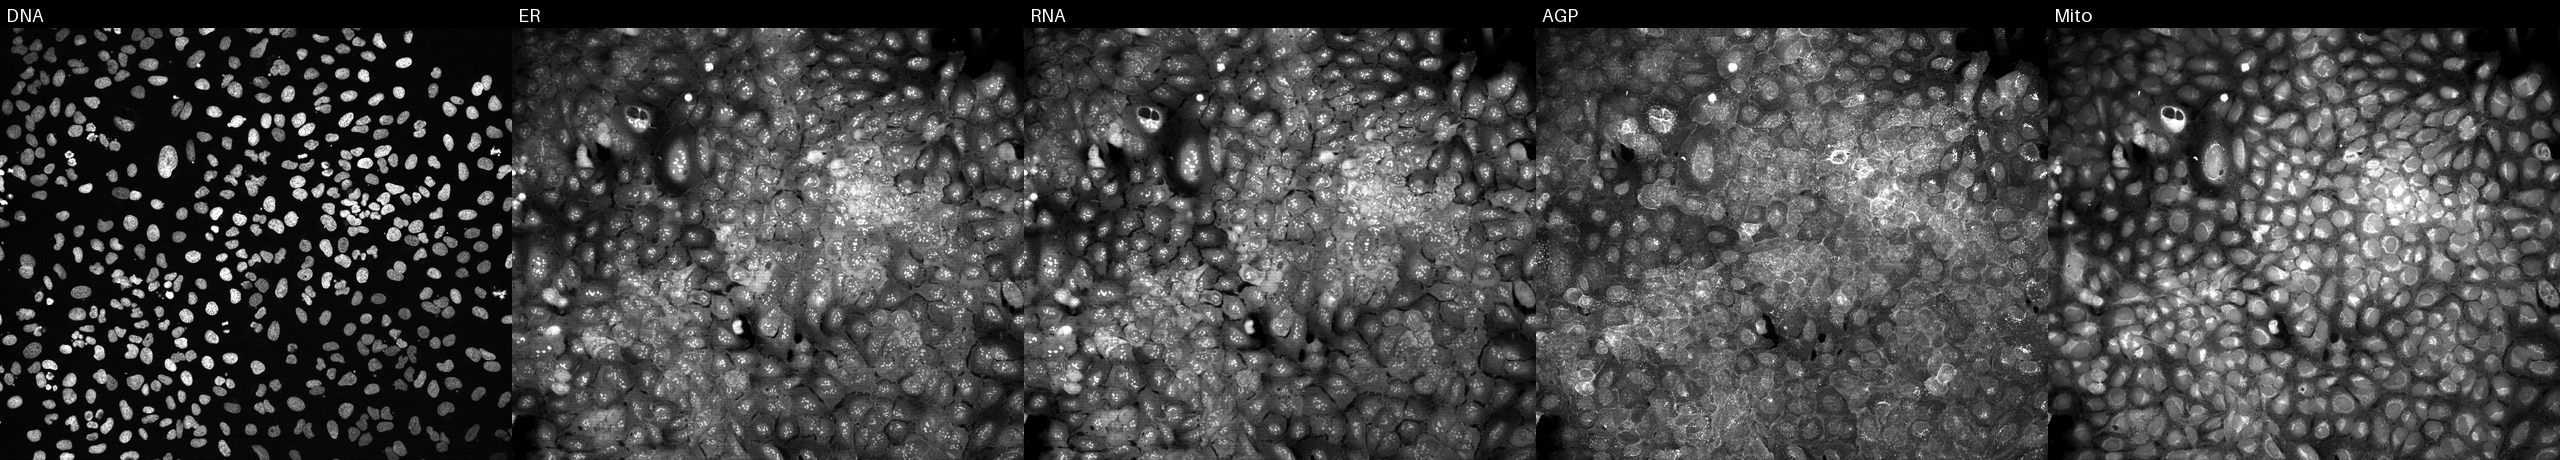
Five-channel Cell Painting image of U2OS cells CRISPR-edited to disrupt NDST3. The five panels, left to right, show DNA, ER, RNA, AGP, and Mito.